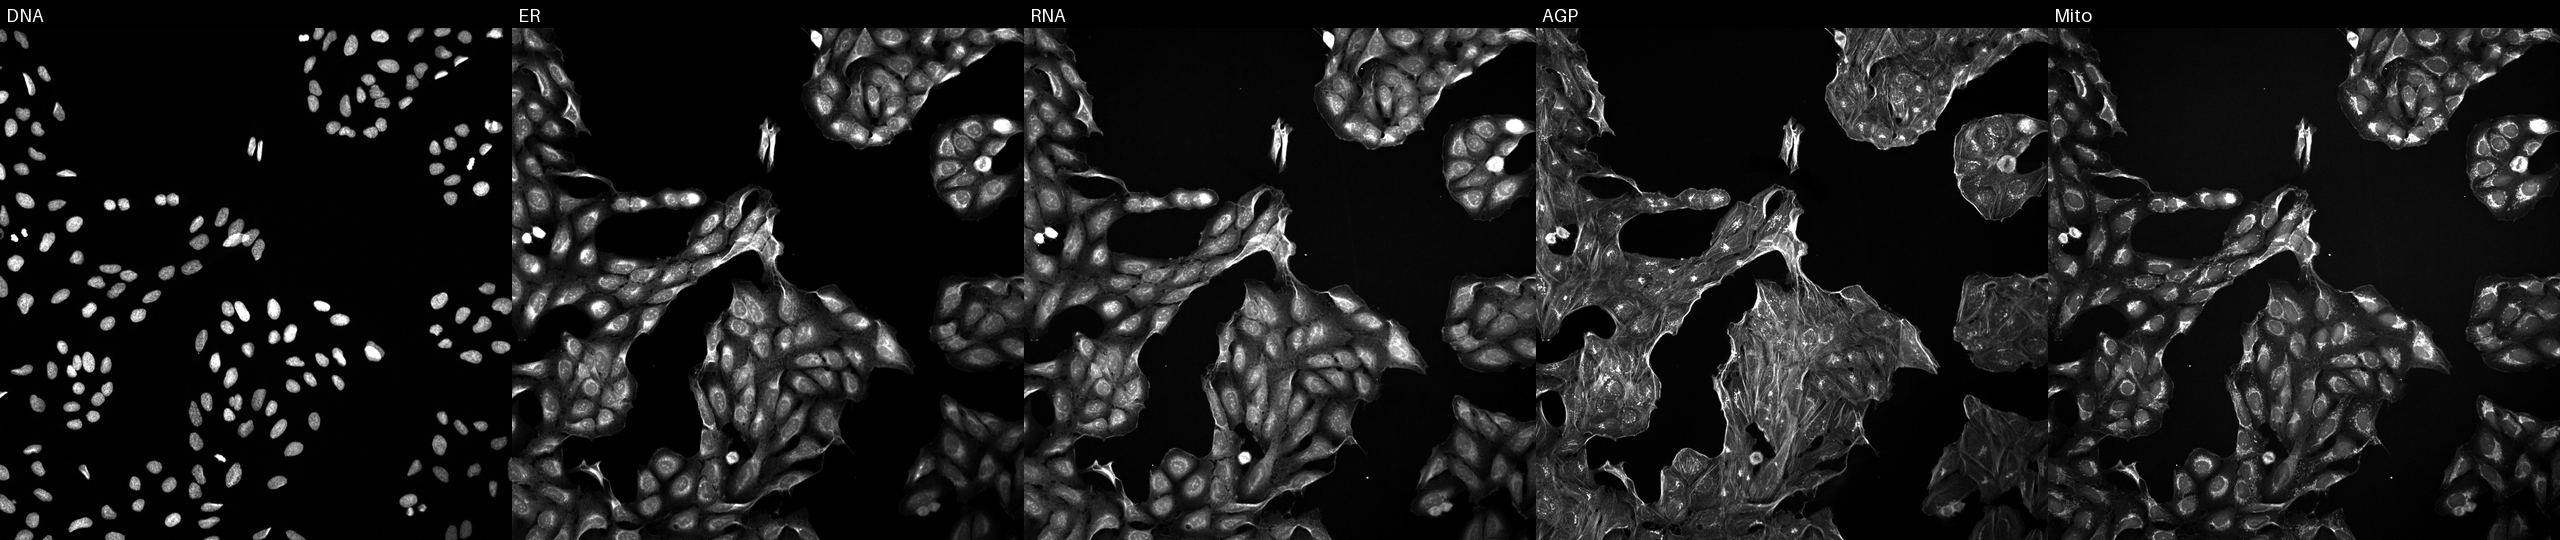
U2OS cells, Cell Painting assay, treated with DMSO vehicle only (negative control). Channels (left→right): Hoechst 33342, concanavalin A, SYTO 14, phalloidin and WGA, MitoTracker. Each panel is percentile-stretched 16-bit fluorescence. Source 5, plate ACPJUM012, well A20.